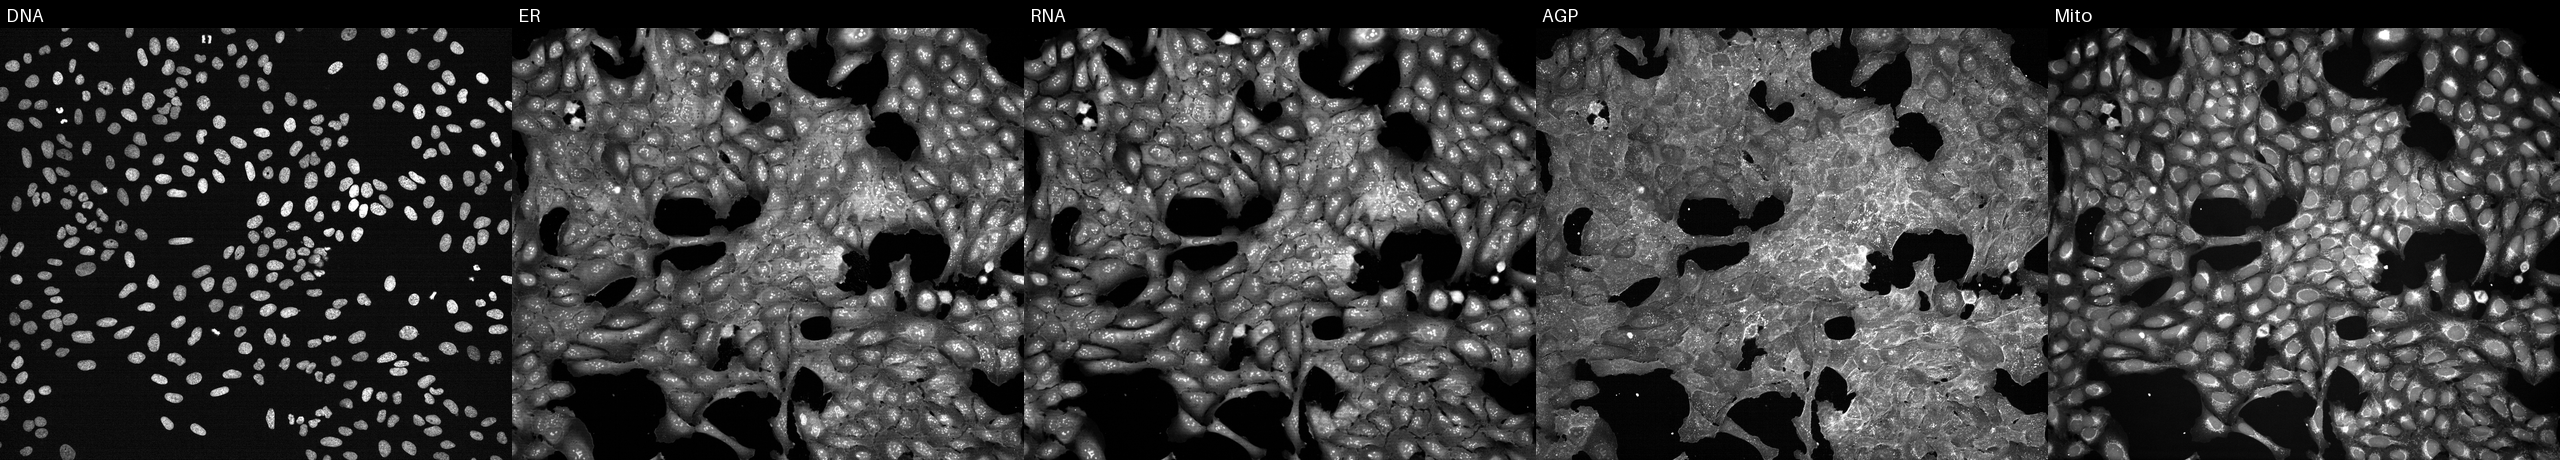
From left to right: Hoechst 33342, concanavalin A, SYTO 14, phalloidin and WGA, MitoTracker. U2OS osteosarcoma cells exposed to a small-molecule compound (InChIKey BCZUAADEACICHN-UHFFFAOYSA-N) [SMILES: Cn1cc(-c2ccc3nnc(Sc4ccc5ncccc5c4)n3n2)cn1] (JUMP id JCP2022_005529). Cell Painting assay, JUMP-CP dataset.